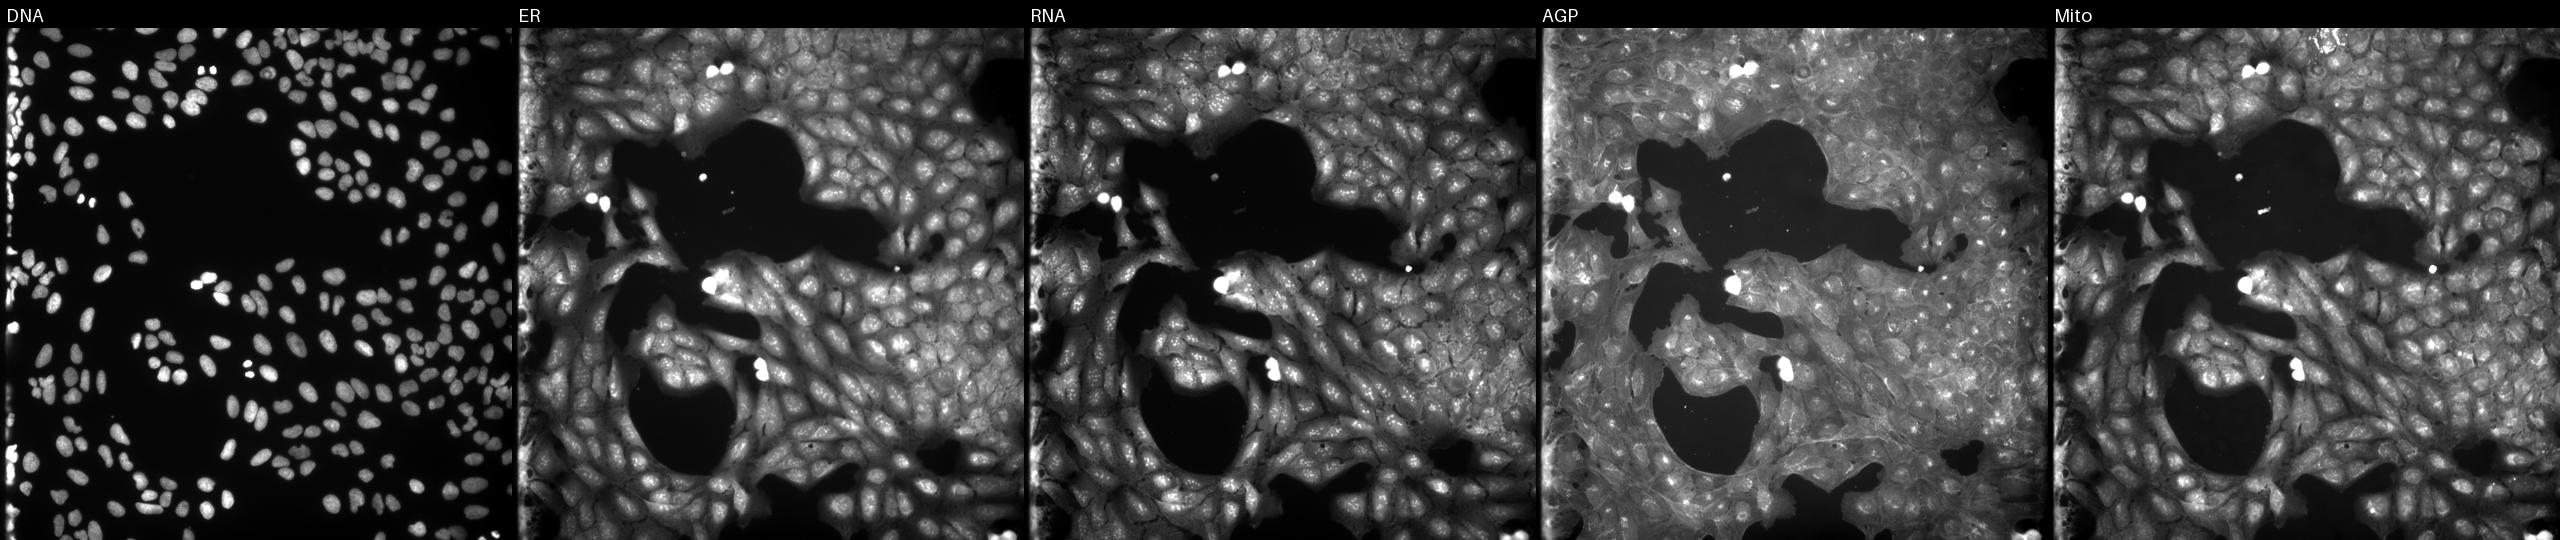
Channels (left→right): Hoechst 33342, concanavalin A, SYTO 14, phalloidin and WGA, MitoTracker. U2OS osteosarcoma cells exposed to a small-molecule compound (JUMP id JCP2022_001104). Cell Painting assay, JUMP-CP dataset.